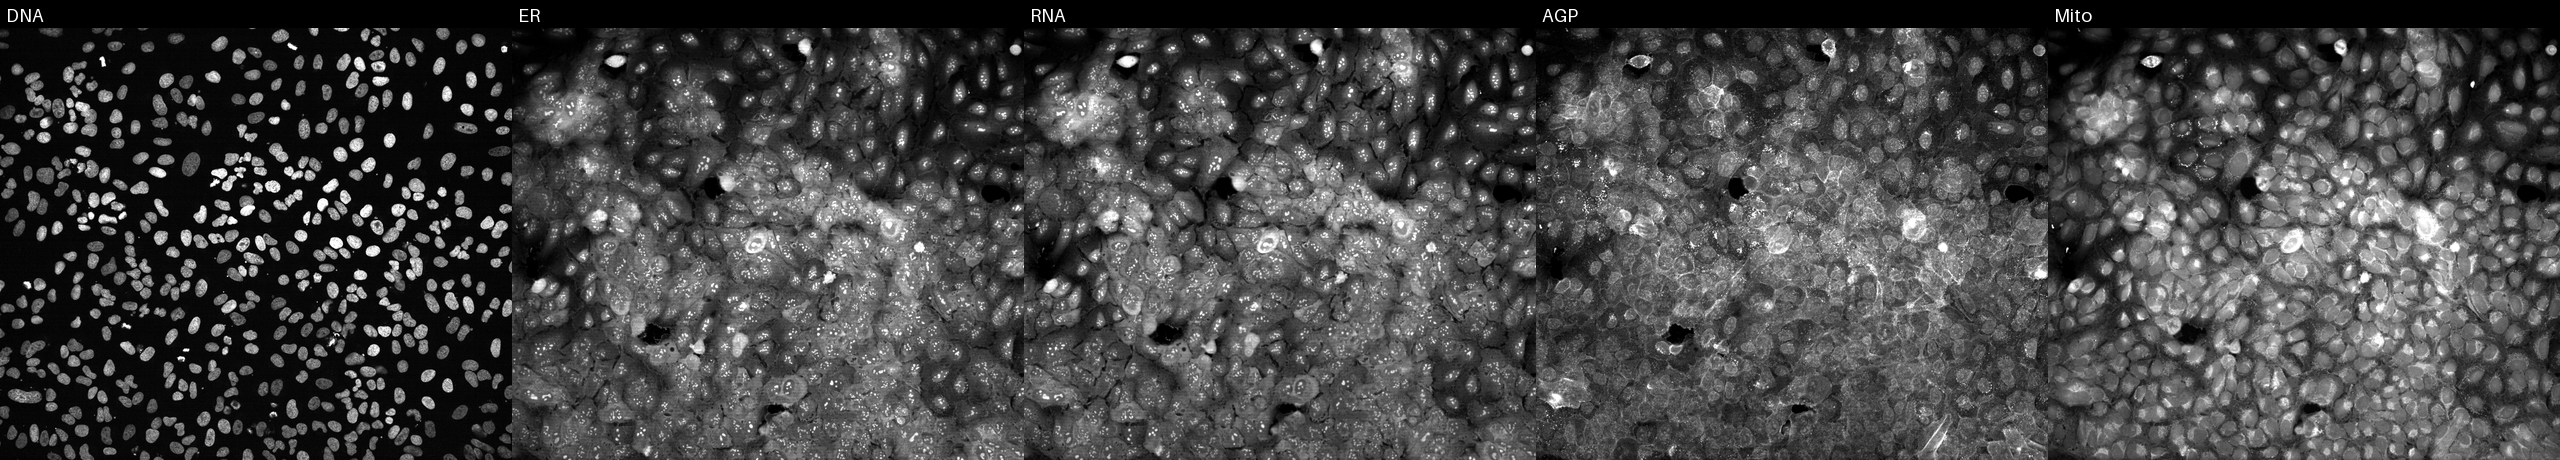
High-content fluorescence microscopy (Cell Painting). Cell line: U2OS. Perturbation: following CRISPR knockout of TAC3. Panels show, left to right, DNA (nuclei); ER (endoplasmic reticulum); RNA (nucleoli and cytoplasmic RNA); AGP (actin cytoskeleton, Golgi, and plasma membrane); Mito (mitochondria). Source 13, plate CP-CC9-R1-01, well P16.